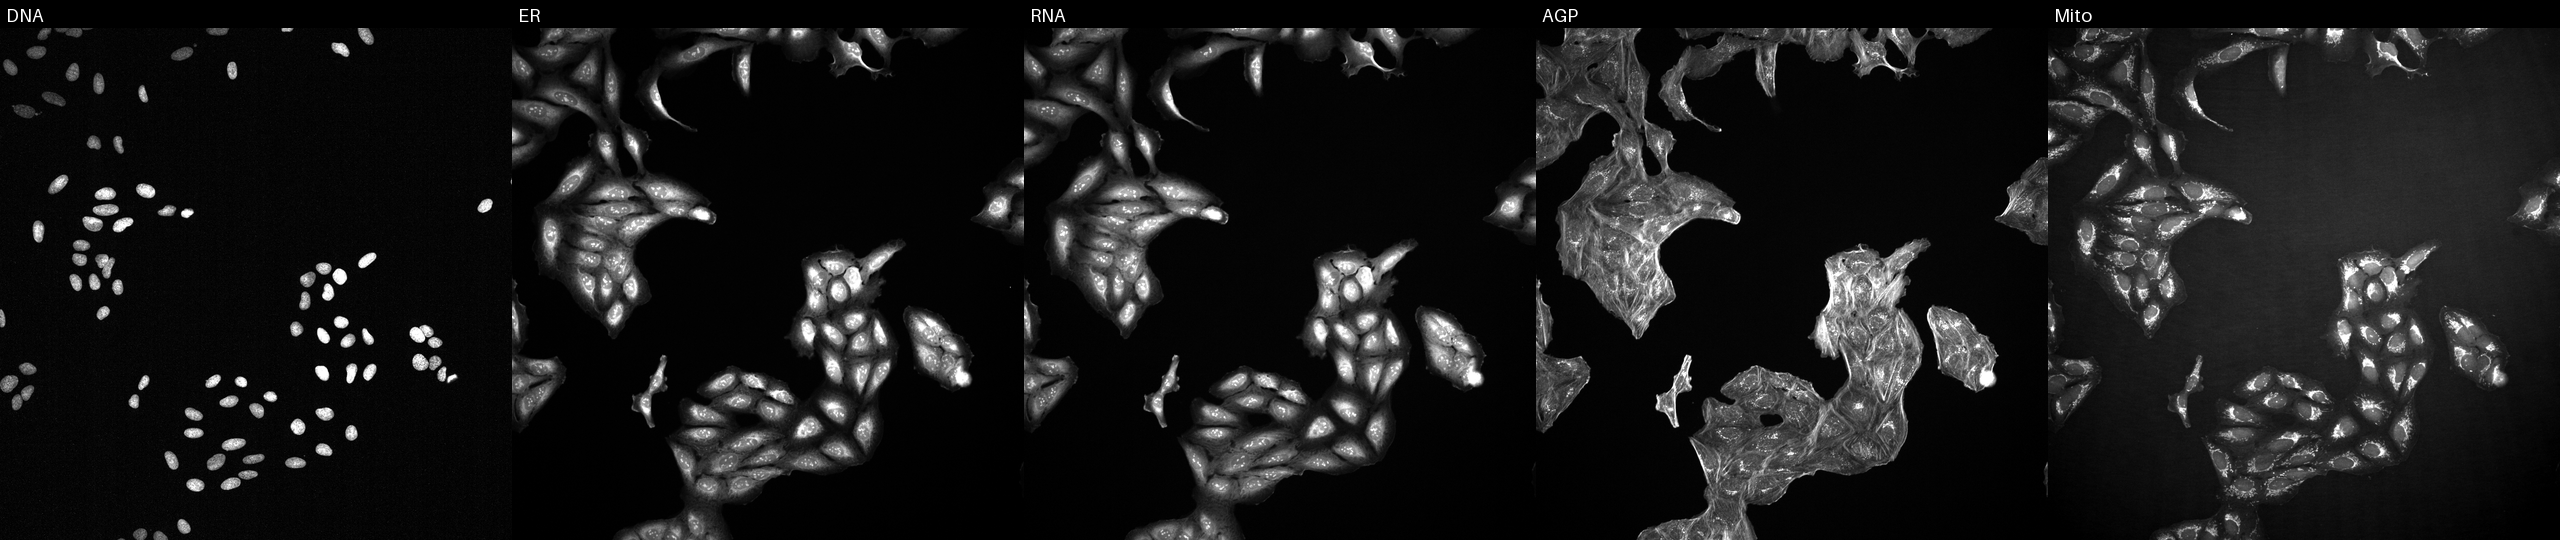
U2OS cells, Cell Painting assay, perturbed with a small-molecule compound (InChIKey NZHGWWWHIYHZNX-UHFFFAOYSA-N) (JUMP id JCP2022_062326). Channels (left→right): Hoechst 33342, concanavalin A, SYTO 14, phalloidin and WGA, MitoTracker. Each panel is percentile-stretched 16-bit fluorescence. Source 2, plate 1053600674, well B16.